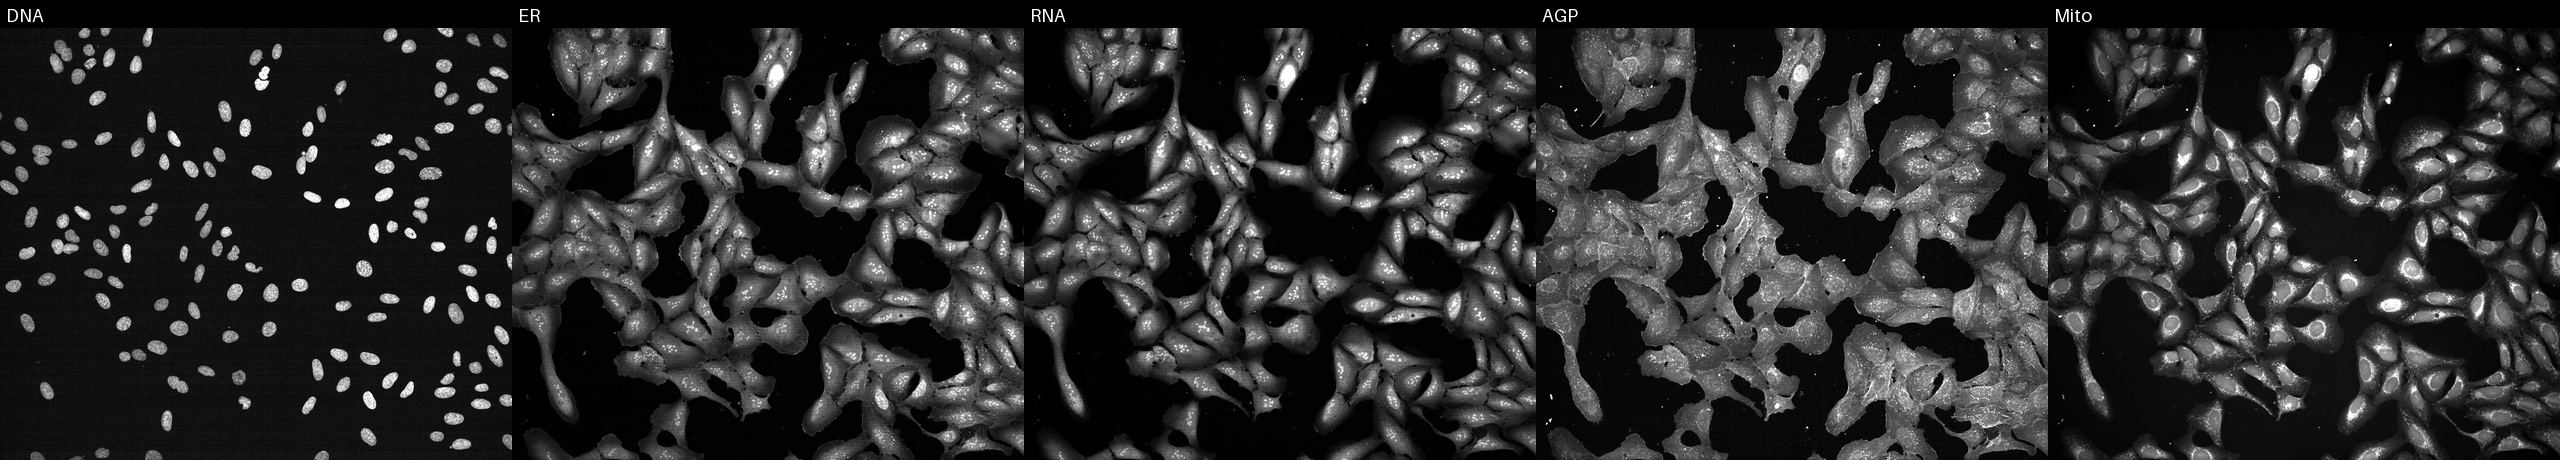
From left to right: DNA, ER, RNA, AGP, and Mito. U2OS osteosarcoma cells treated with a small-molecule compound (InChIKey BOFQWVMAQOTZIW-UHFFFAOYSA-N) [SMILES: O=C(O)c1ccc(-n2nc(-c3ccccc3O)nc2-c2ccccc2O)cc1]. Cell Painting assay, JUMP-CP dataset.